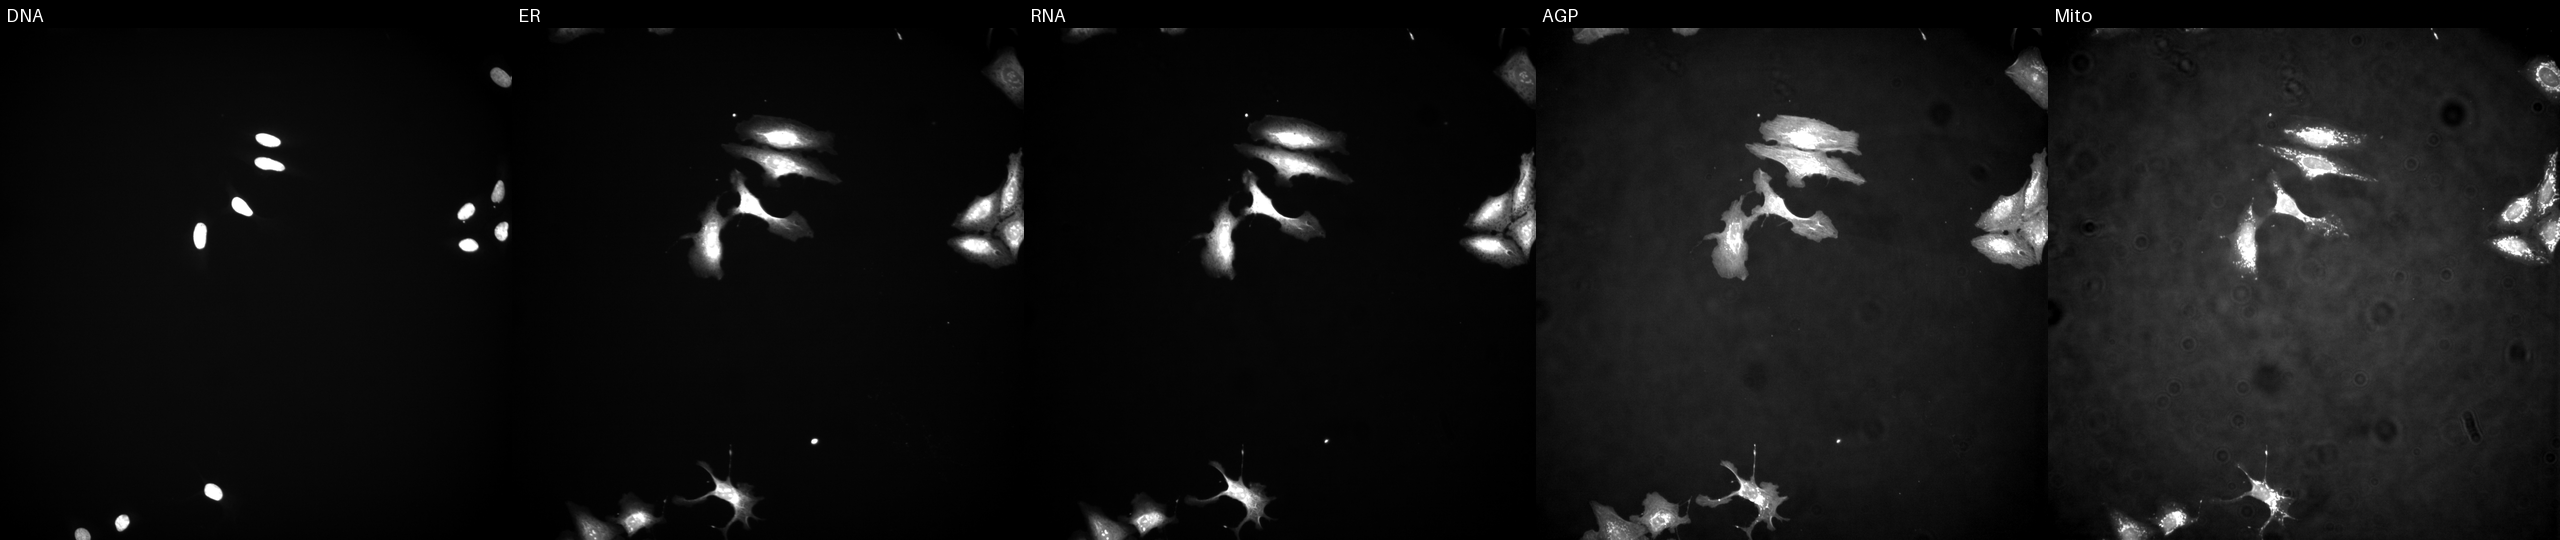
U2OS cells, Cell Painting assay, transduced with an ORF construct for RABL6 (JUMP id JCP2022_913256). The five panels, left to right, show DNA, ER, RNA, AGP, and Mito. Each panel is percentile-stretched 16-bit fluorescence.